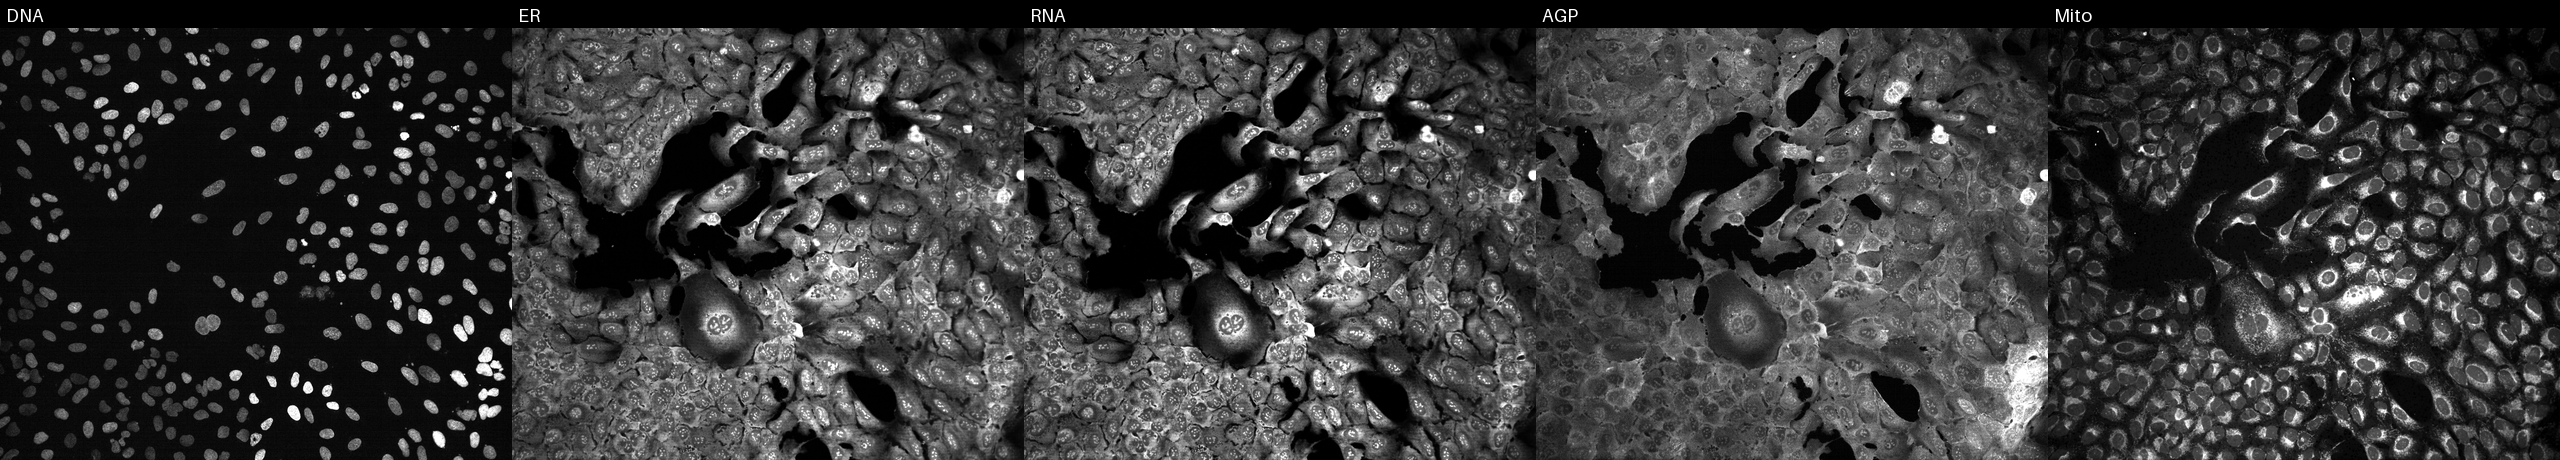
Channels (left→right): DNA, ER, RNA, AGP, and Mito. U2OS osteosarcoma cells CRISPR-edited to disrupt ICT1 (JUMP id JCP2022_803314). Cell Painting assay, JUMP-CP dataset.